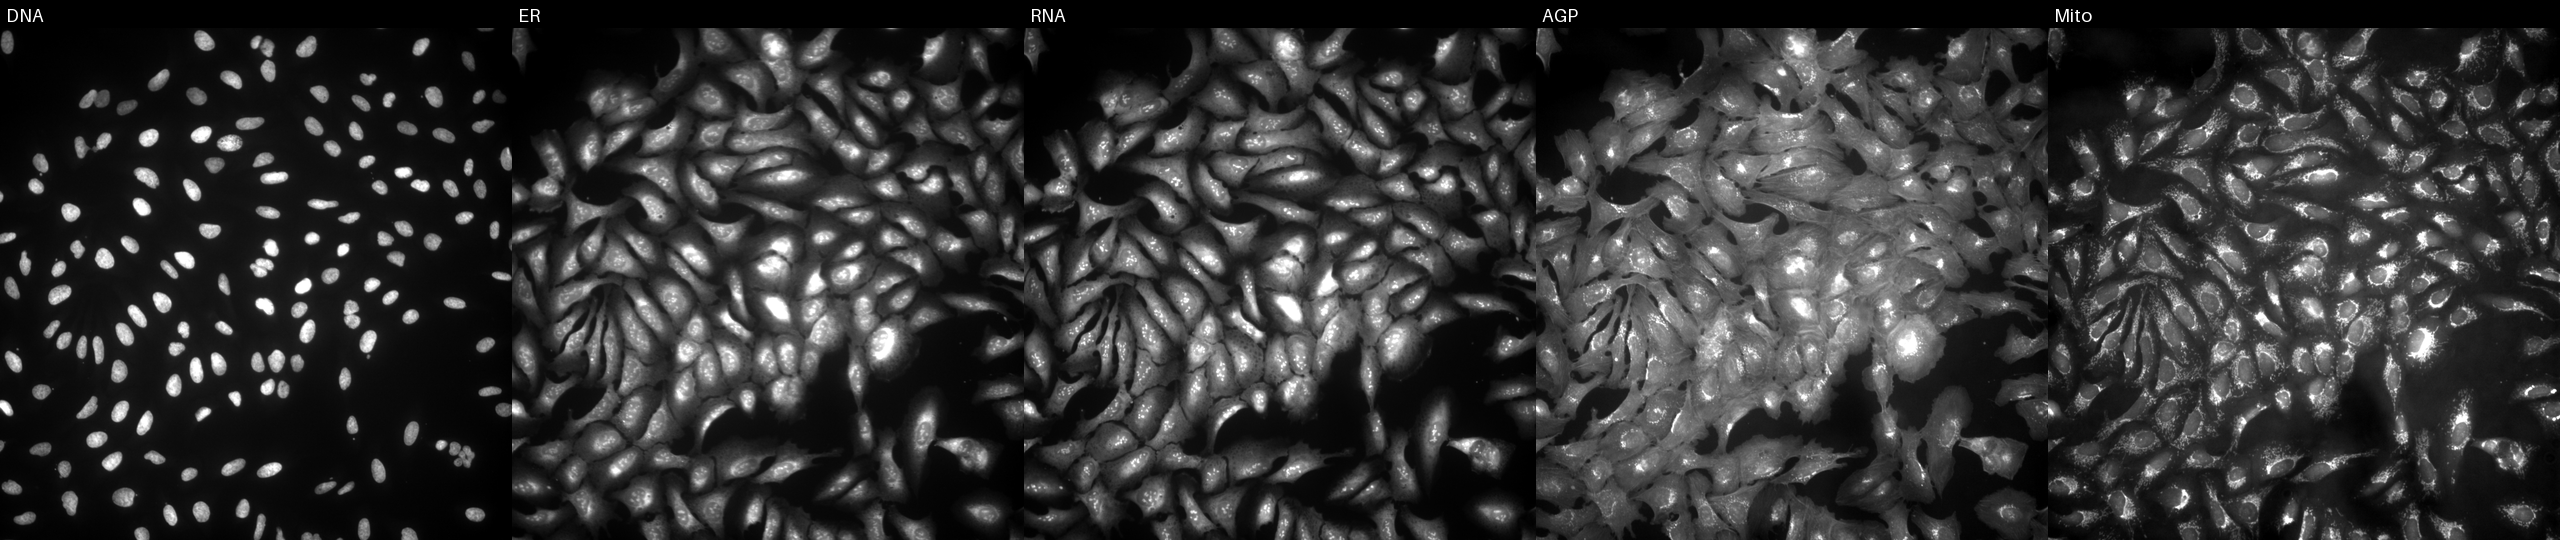
U2OS cells, Cell Painting assay, in an empty control well (no perturbation). Panels show, left to right, DNA, ER, RNA, AGP, and Mito. Each panel is percentile-stretched 16-bit fluorescence. Source 4, plate BR00123506, well G07.